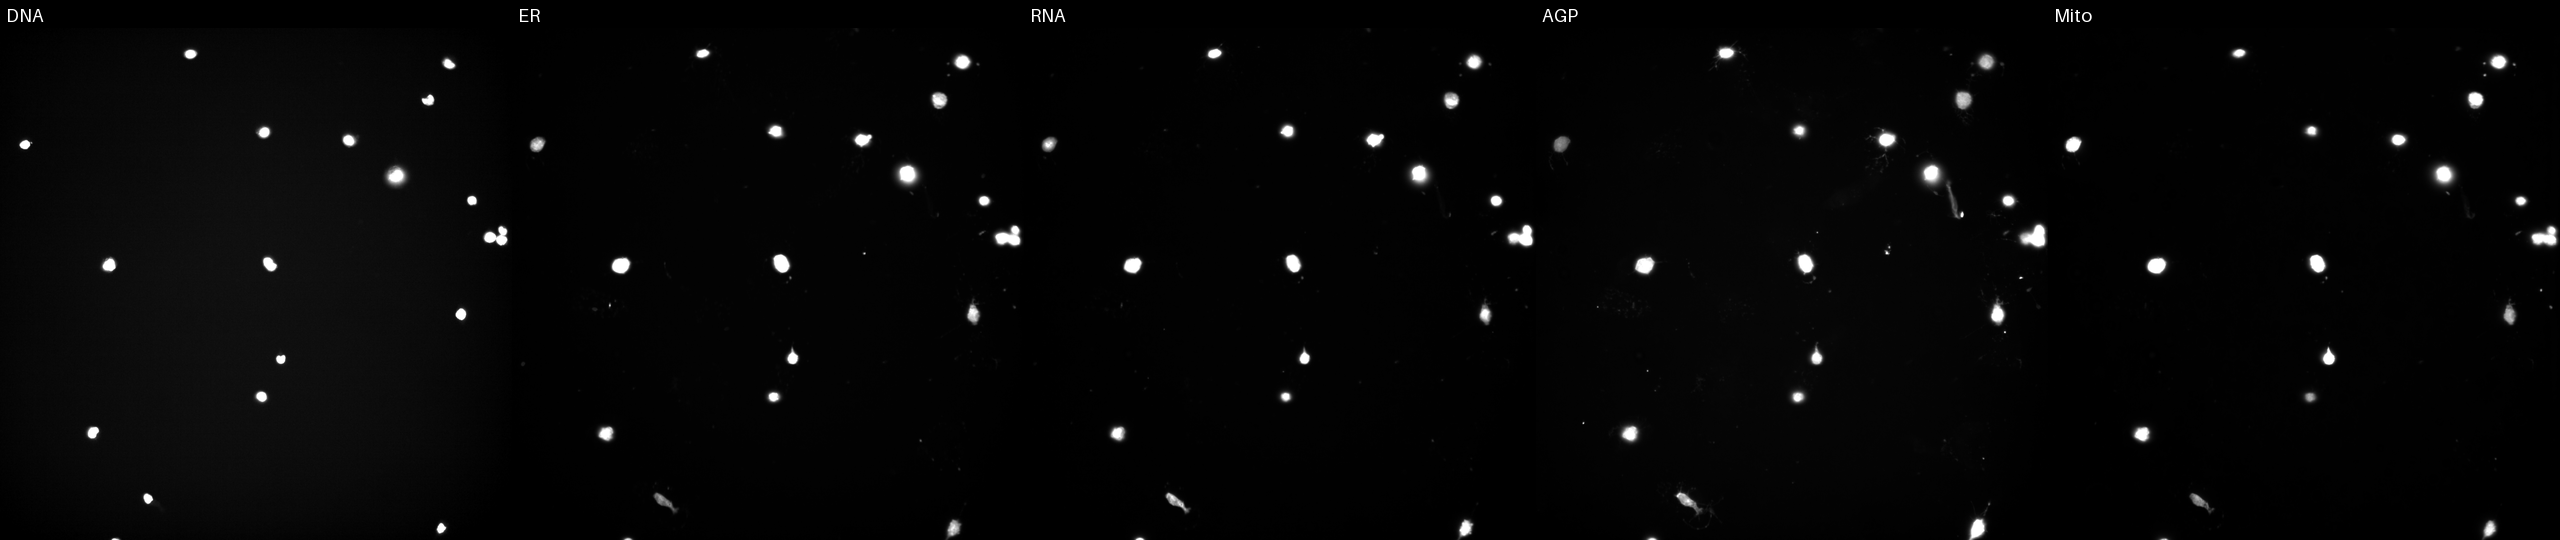
JUMP Cell Painting — TARGET2 plate. U2OS cells perturbed with a small-molecule compound (InChIKey PKCYYPHSCUSQDK-UHFFFAOYSA-N). The five panels, left to right, show Hoechst 33342, concanavalin A, SYTO 14, phalloidin and WGA, MitoTracker.